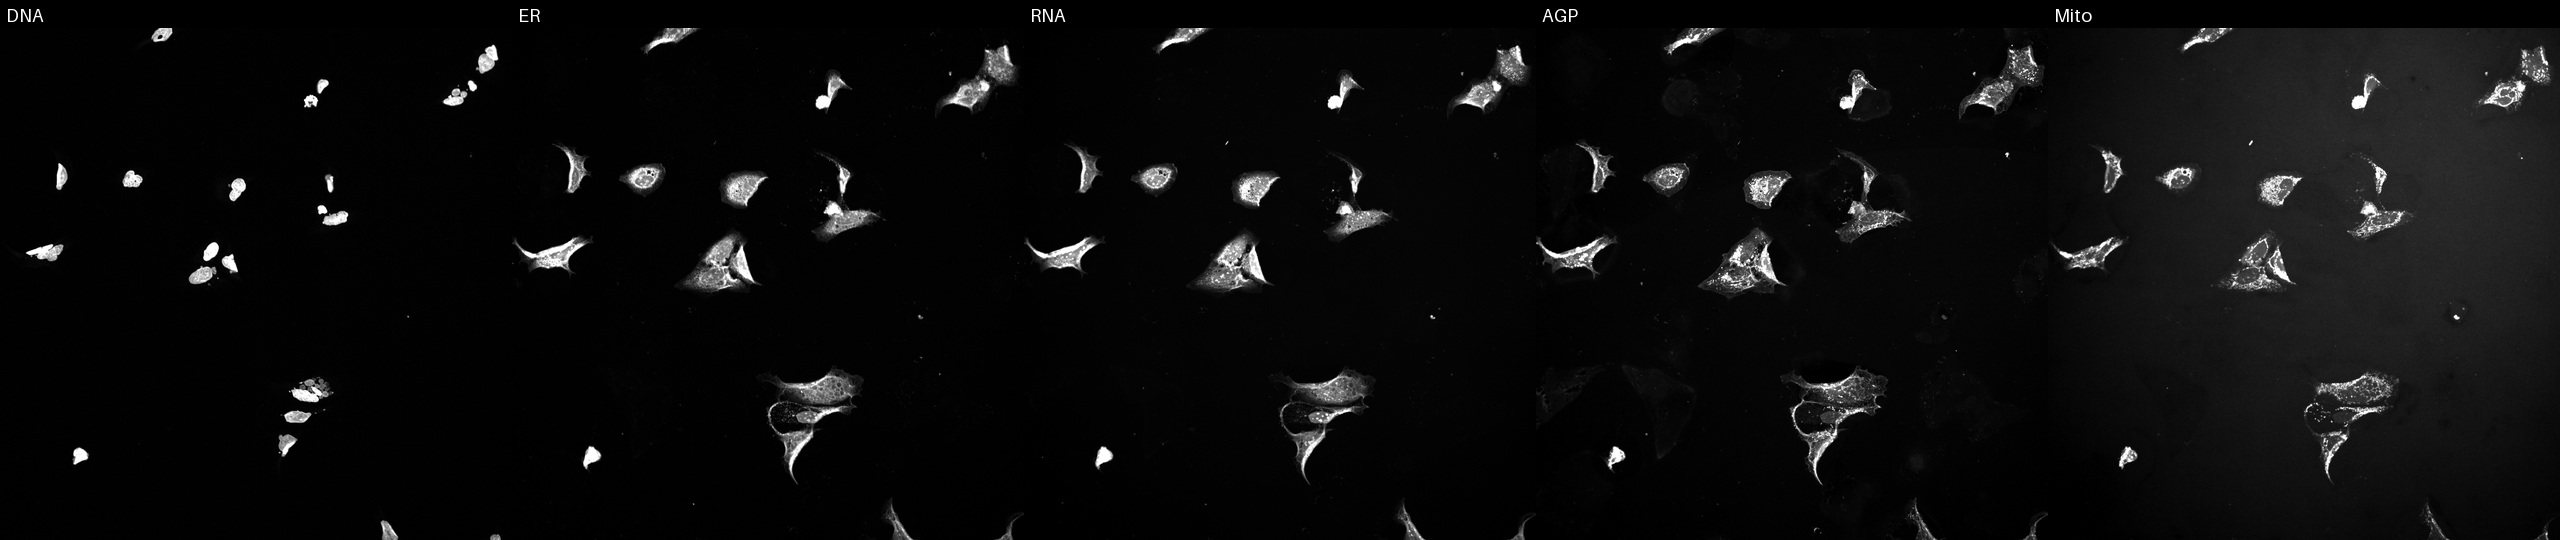
Five-channel Cell Painting image of U2OS cells treated with a small-molecule compound (JUMP id JCP2022_075694). Panels show, left to right, DNA, ER, RNA, AGP, and Mito. Source 10, plate Dest210803-153958, well K10.